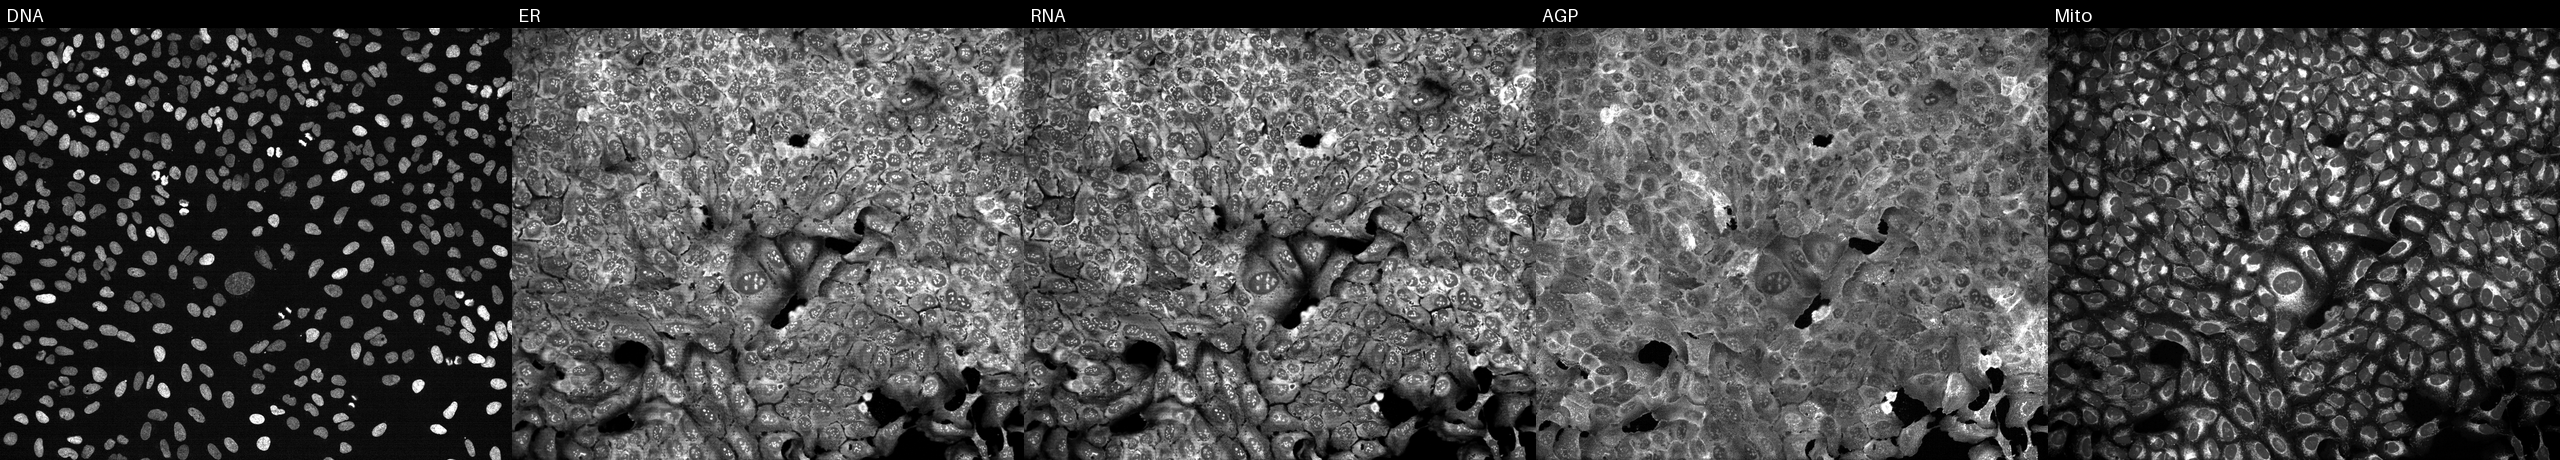
U2OS cells, Cell Painting assay, CRISPR-edited to disrupt DHRS11. Channels (left→right): DNA, ER, RNA, AGP, and Mito. Each panel is percentile-stretched 16-bit fluorescence.